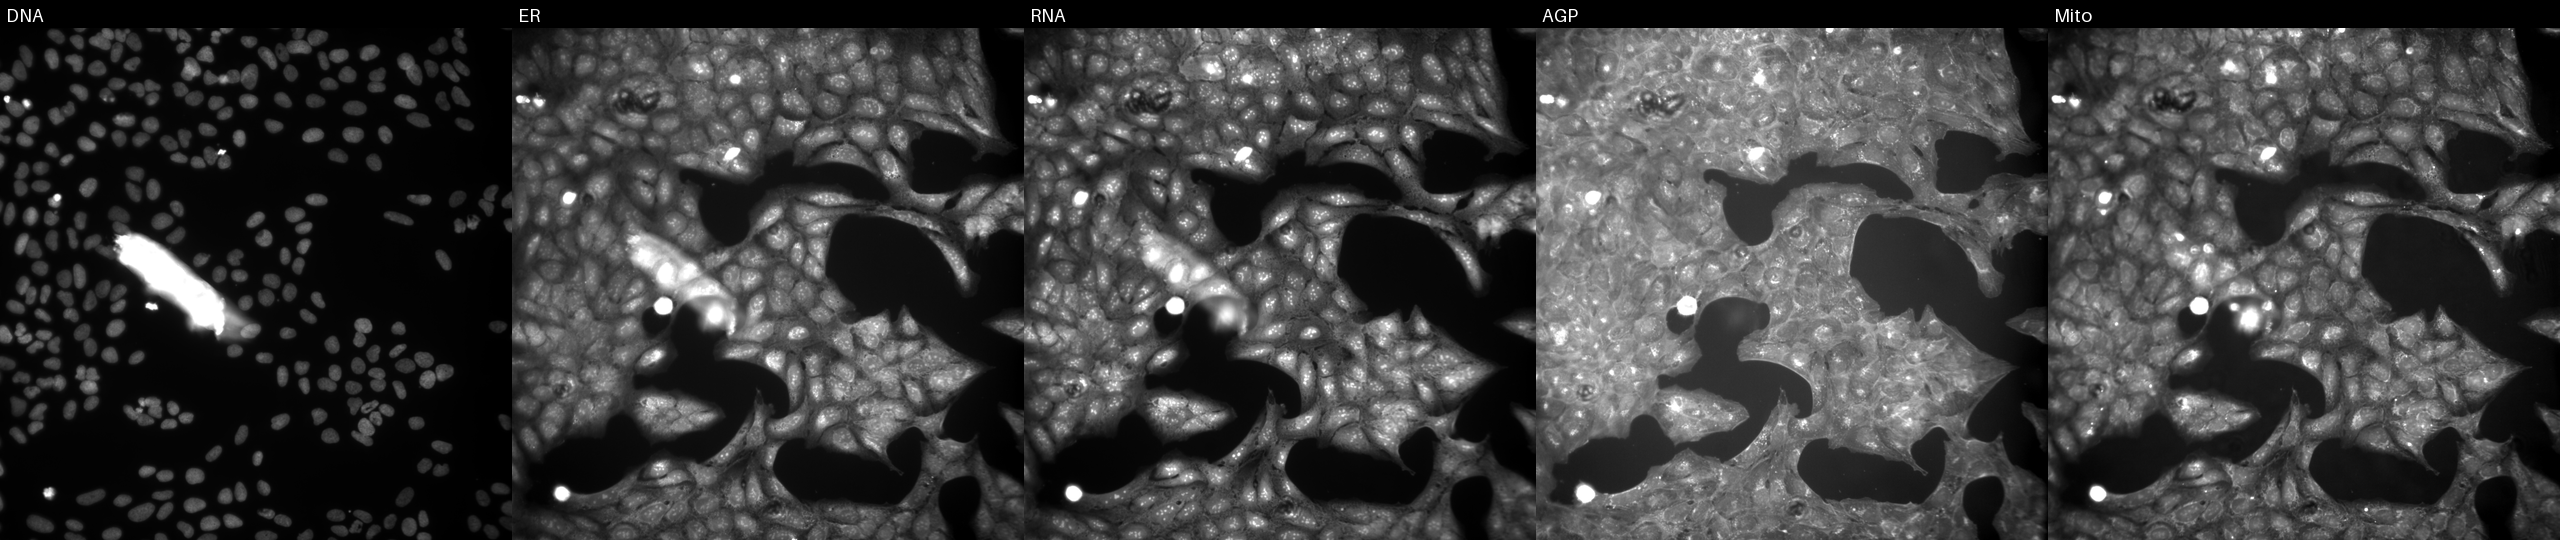
U2OS cells, Cell Painting assay, exposed to a small-molecule compound (InChIKey RHIXFPLWWKESHT-UHFFFAOYSA-N). The five panels, left to right, show Hoechst 33342, concanavalin A, SYTO 14, phalloidin and WGA, MitoTracker. Each panel is percentile-stretched 16-bit fluorescence.